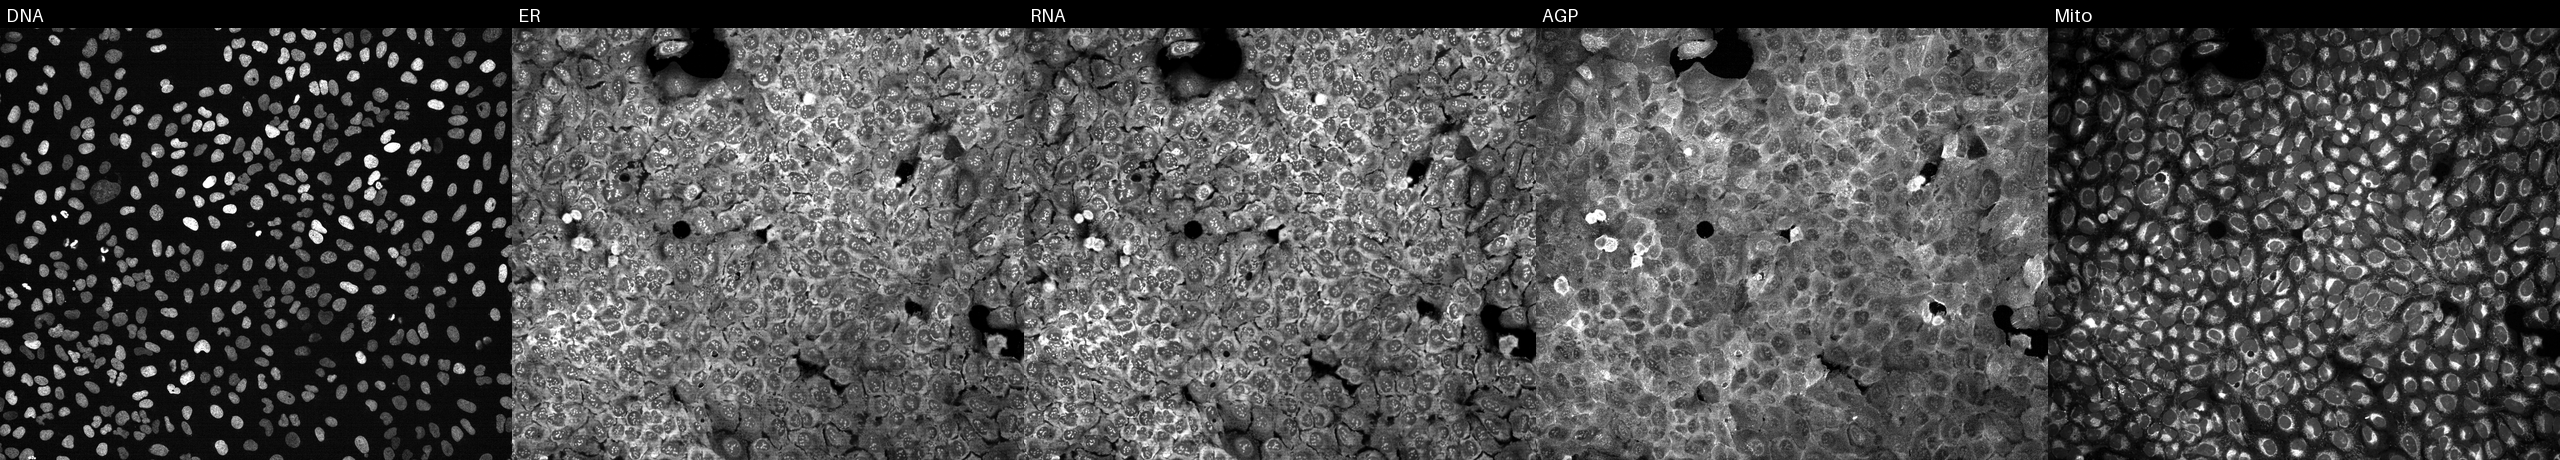
JUMP Cell Painting — CRISPR plate. U2OS cells CRISPR-edited to disrupt ST6GALNAC4. The five panels, left to right, show DNA, ER, RNA, AGP, and Mito.